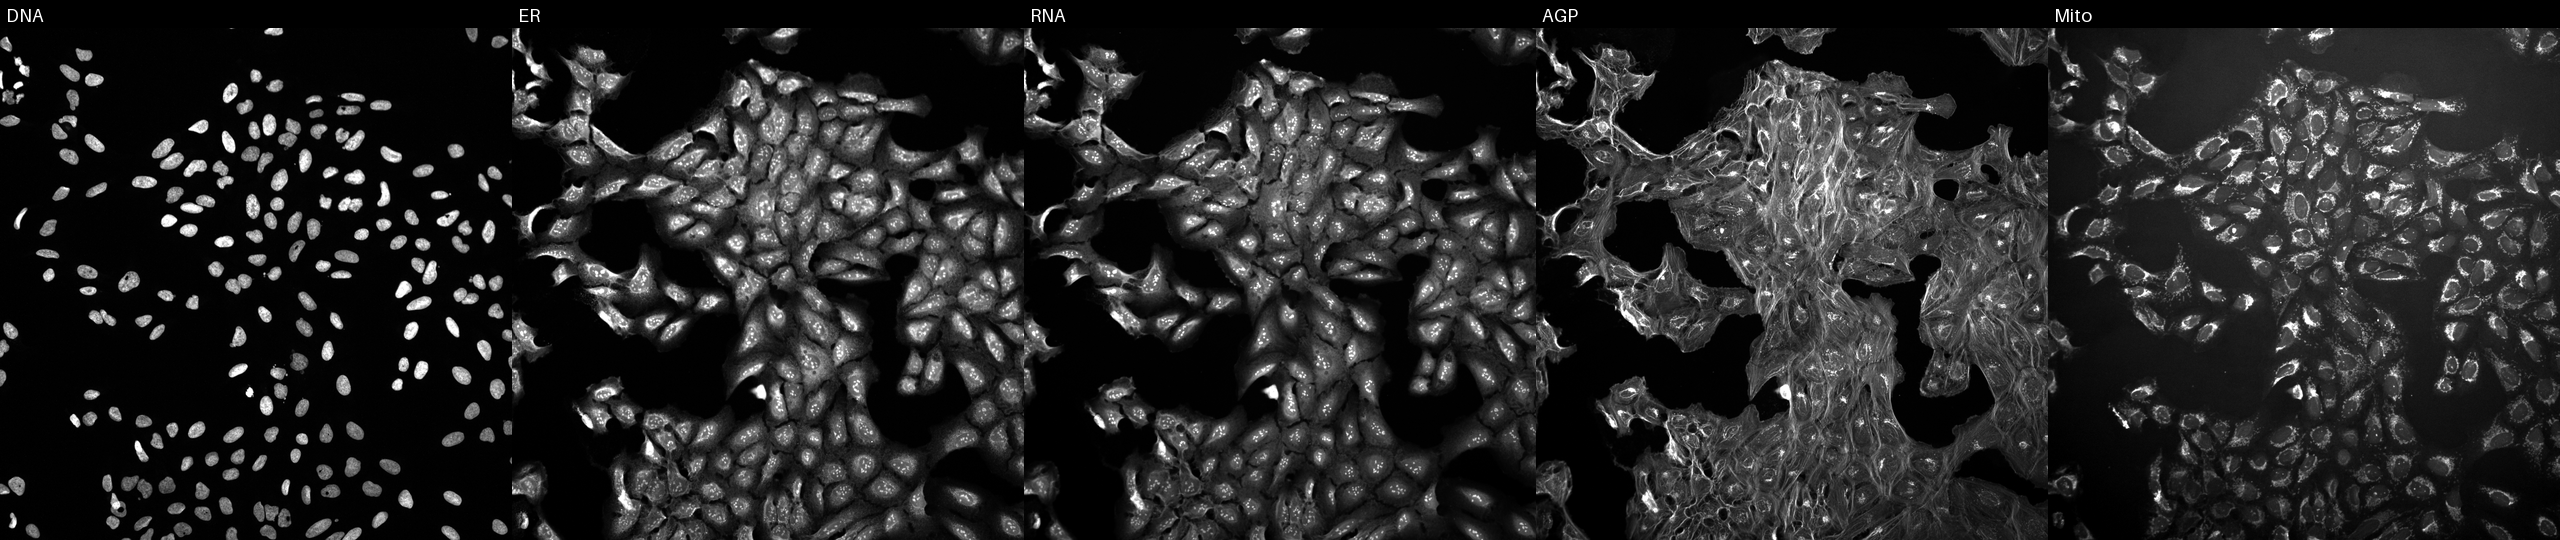
U2OS cells, Cell Painting assay, exposed to a small-molecule compound (InChIKey OJLOPKGSLYJEMD-UHFFFAOYSA-N) (JUMP id JCP2022_064183). The five panels, left to right, show DNA, ER, RNA, AGP, and Mito. Each panel is percentile-stretched 16-bit fluorescence.